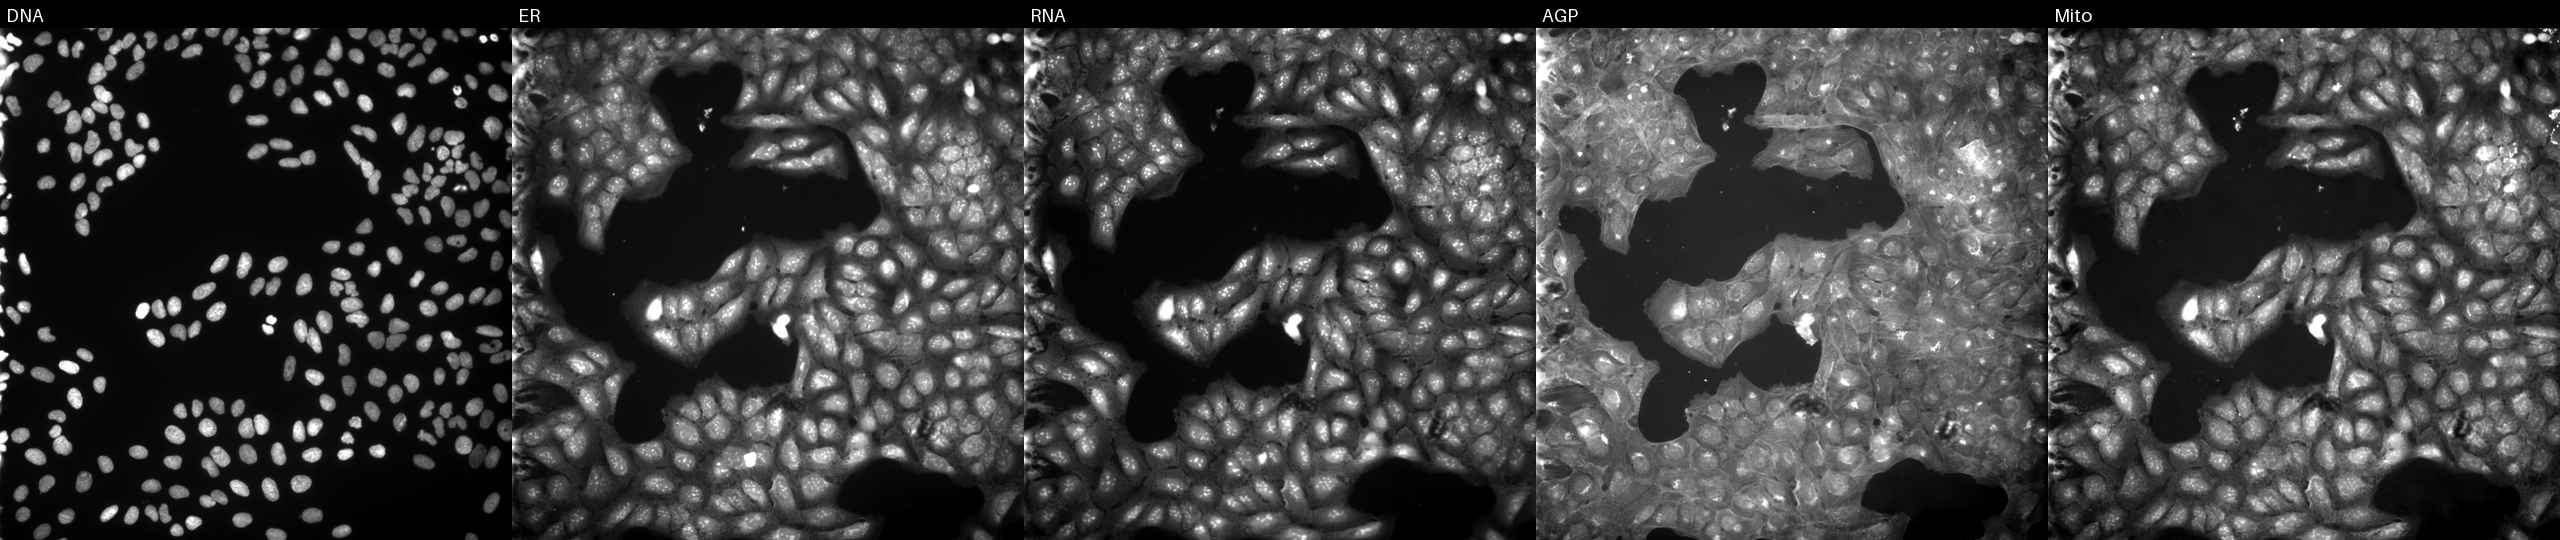
U2OS cells, Cell Painting assay, exposed to a small-molecule compound (InChIKey IORBSUTUVGBYIQ-UHFFFAOYSA-N). From left to right: Hoechst 33342, concanavalin A, SYTO 14, phalloidin and WGA, MitoTracker. Each panel is percentile-stretched 16-bit fluorescence. Source 9, plate GR00003382, well B27.